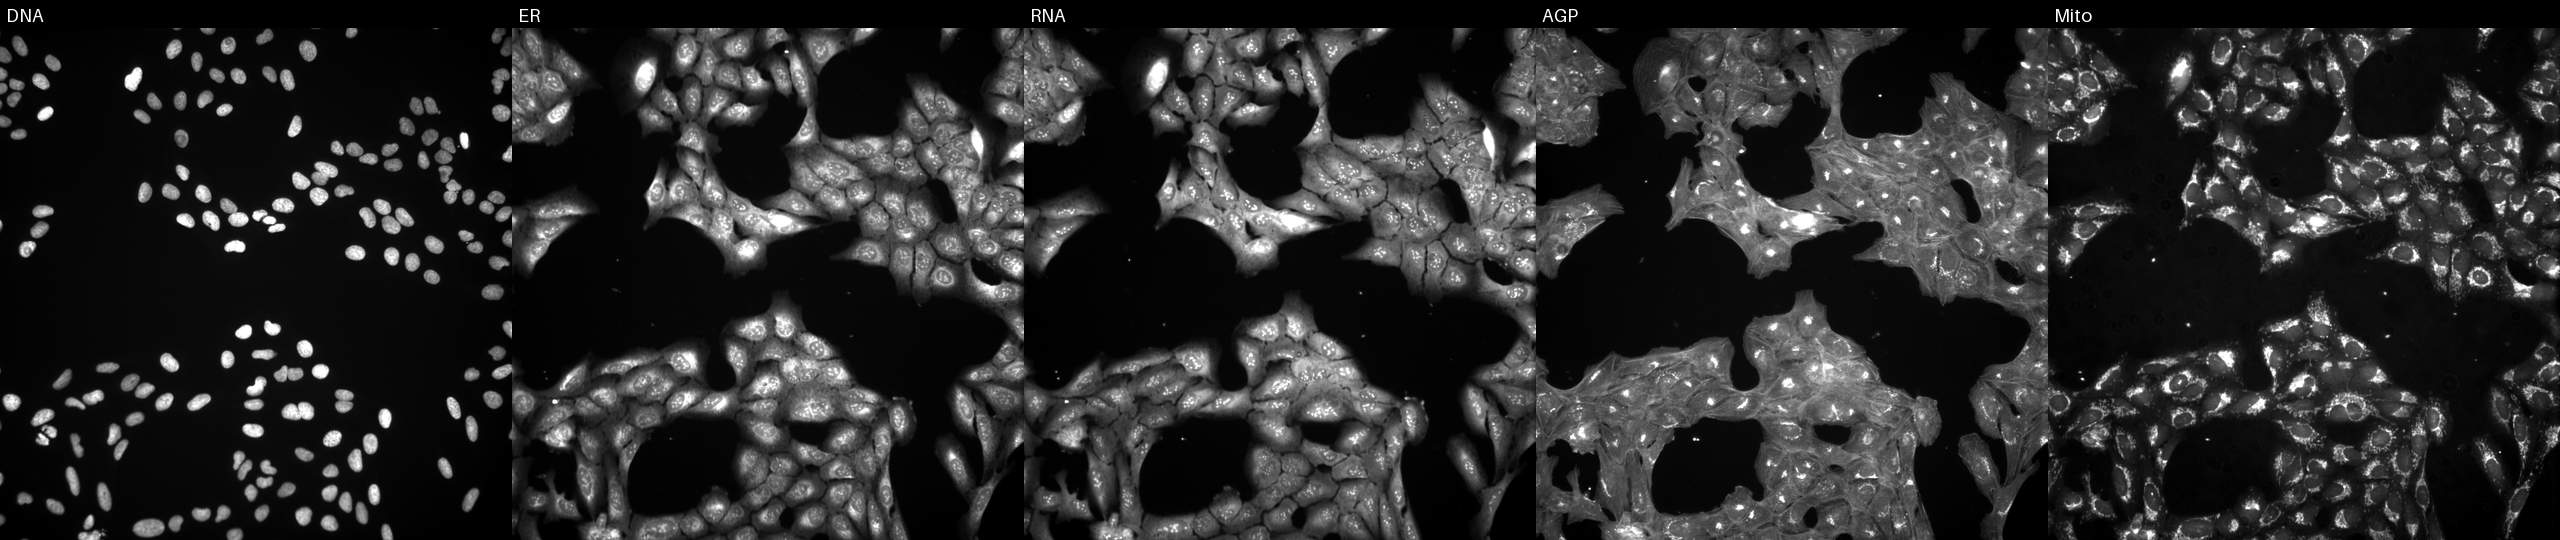
This image strip shows the five Cell Painting channels for a single field of U2OS cells treated with a small-molecule compound. Channels (left→right): DNA, ER, RNA, AGP, and Mito.